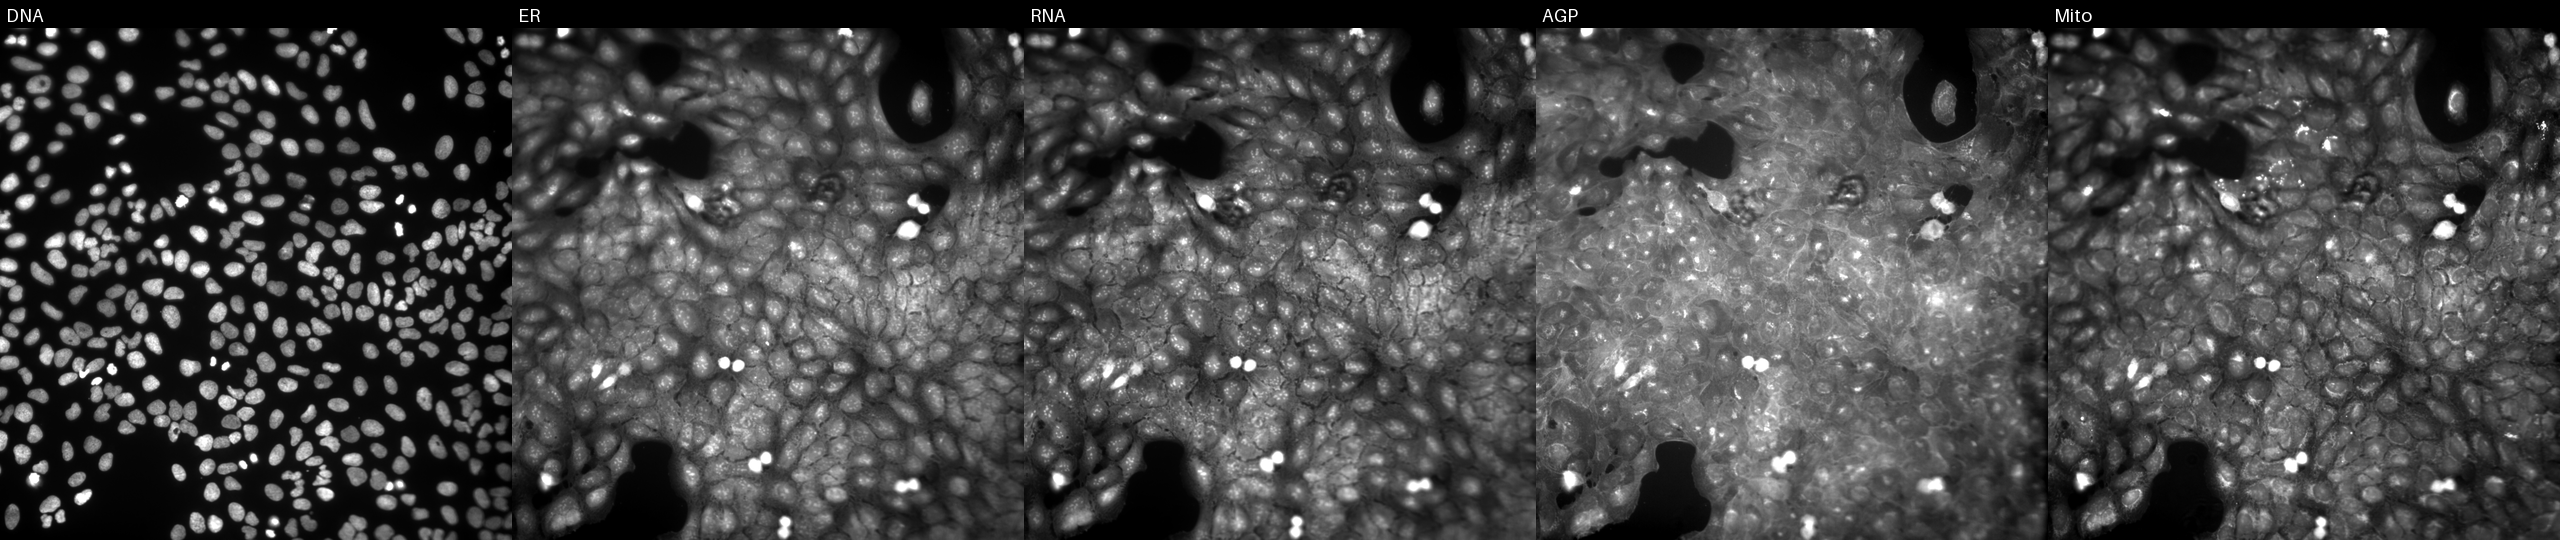
U2OS cells, Cell Painting assay, treated with DMSO vehicle only (negative control). Panels show, left to right, DNA (nuclei); ER (endoplasmic reticulum); RNA (nucleoli and cytoplasmic RNA); AGP (actin cytoskeleton, Golgi, and plasma membrane); Mito (mitochondria). Each panel is percentile-stretched 16-bit fluorescence.